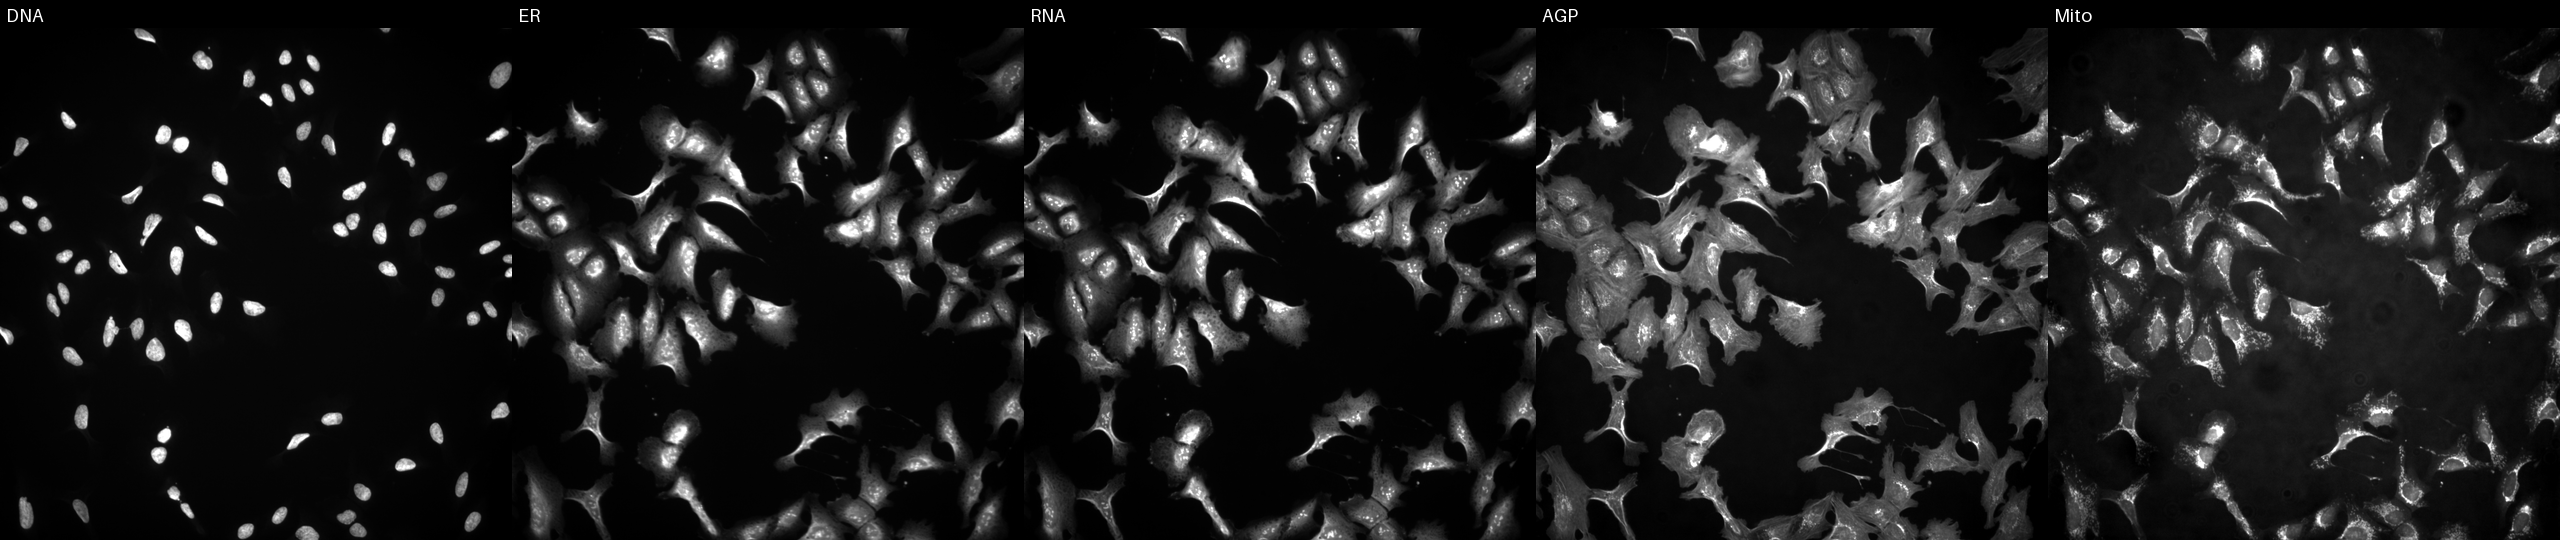
High-content fluorescence microscopy (Cell Painting). Cell line: U2OS. Perturbation: transduced with an ORF construct for FILIP1L (JUMP id JCP2022_902494). Channels (left→right): Hoechst 33342, concanavalin A, SYTO 14, phalloidin and WGA, MitoTracker. Source 4, plate BR00124784, well O07.